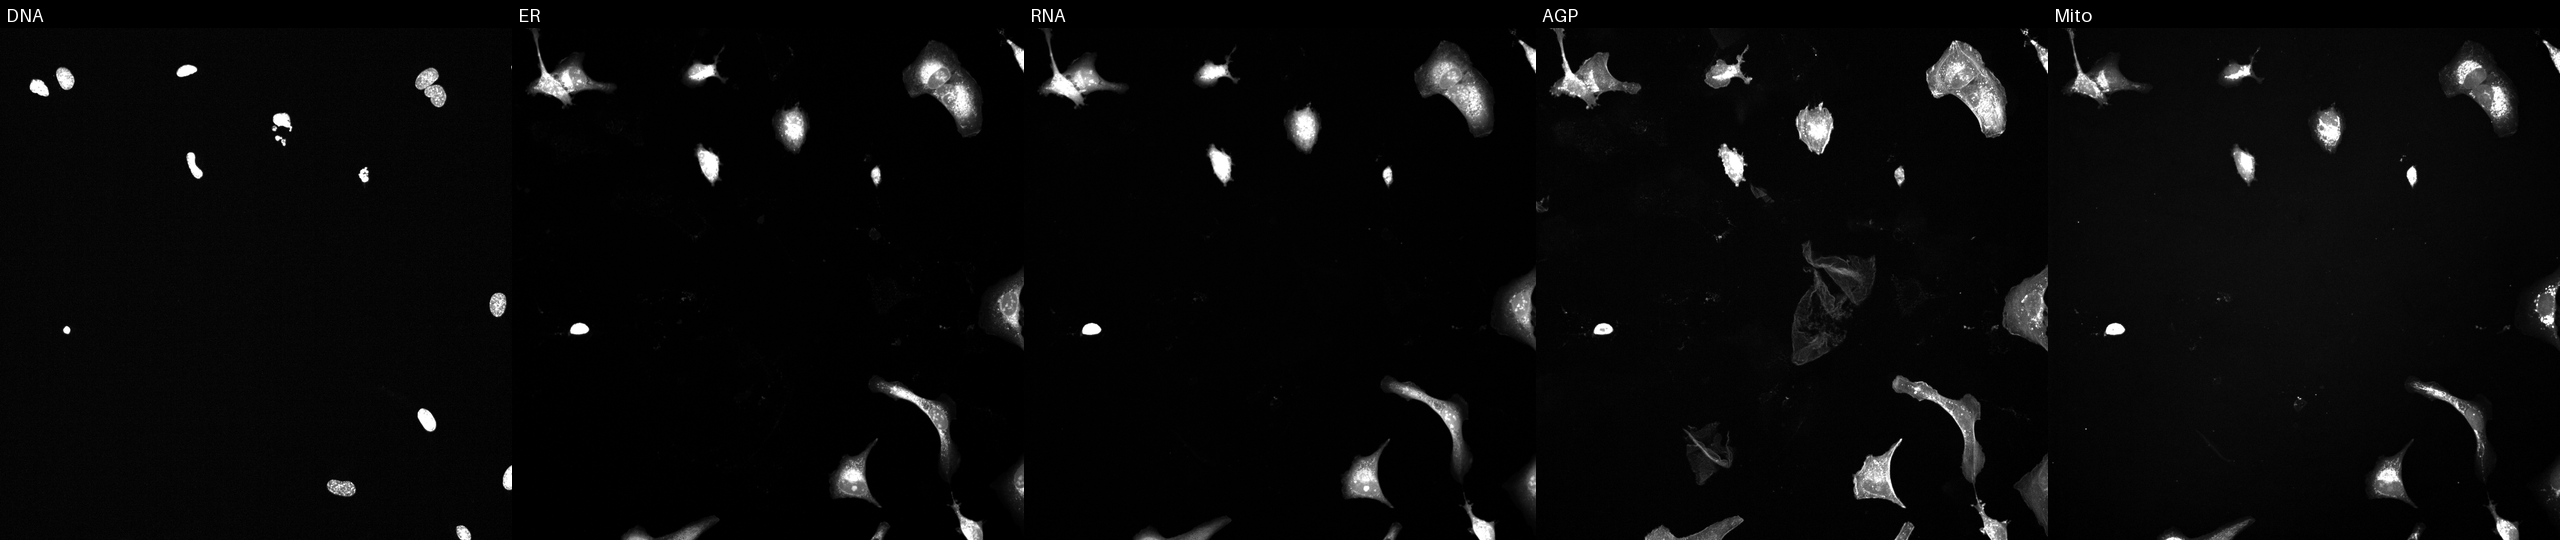
Panels show, left to right, DNA (nuclei); ER (endoplasmic reticulum); RNA (nucleoli and cytoplasmic RNA); AGP (actin cytoskeleton, Golgi, and plasma membrane); Mito (mitochondria). U2OS osteosarcoma cells treated with a small-molecule compound (InChIKey XQVVPGYIWAGRNI-UHFFFAOYSA-N) (JUMP id JCP2022_105442). Cell Painting assay, JUMP-CP dataset. Source 6, plate 110000294901, well D07.